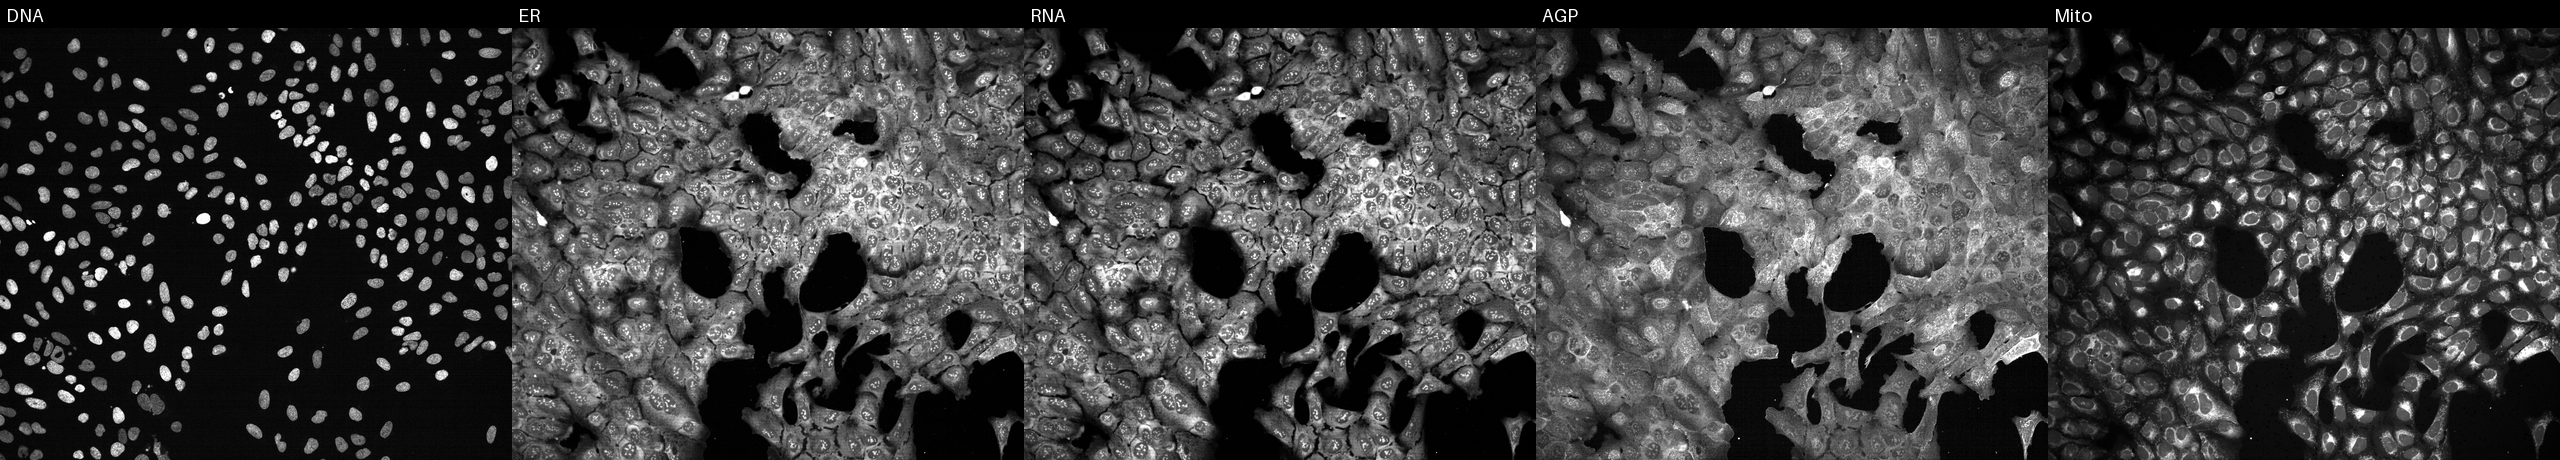
This image strip shows the five Cell Painting channels for a single field of U2OS cells CRISPR-edited to disrupt AMPD1. Channels (left→right): Hoechst 33342, concanavalin A, SYTO 14, phalloidin and WGA, MitoTracker.